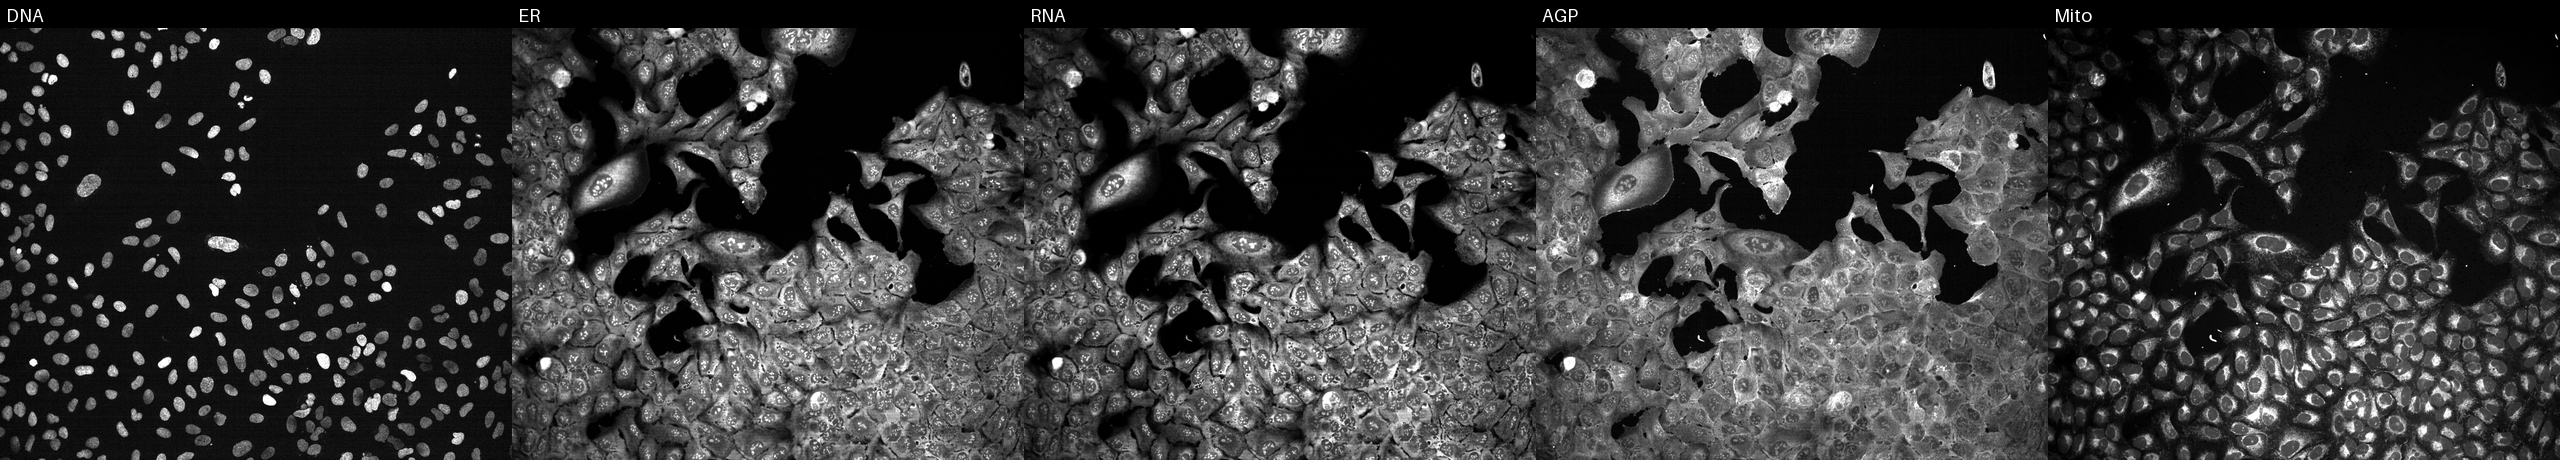
High-content fluorescence microscopy (Cell Painting). Cell line: U2OS. Perturbation: following CRISPR knockout of CNTFR. Panels show, left to right, DNA (nuclei); ER (endoplasmic reticulum); RNA (nucleoli and cytoplasmic RNA); AGP (actin cytoskeleton, Golgi, and plasma membrane); Mito (mitochondria). Source 13, plate CP-CC9-R3-01, well B17.